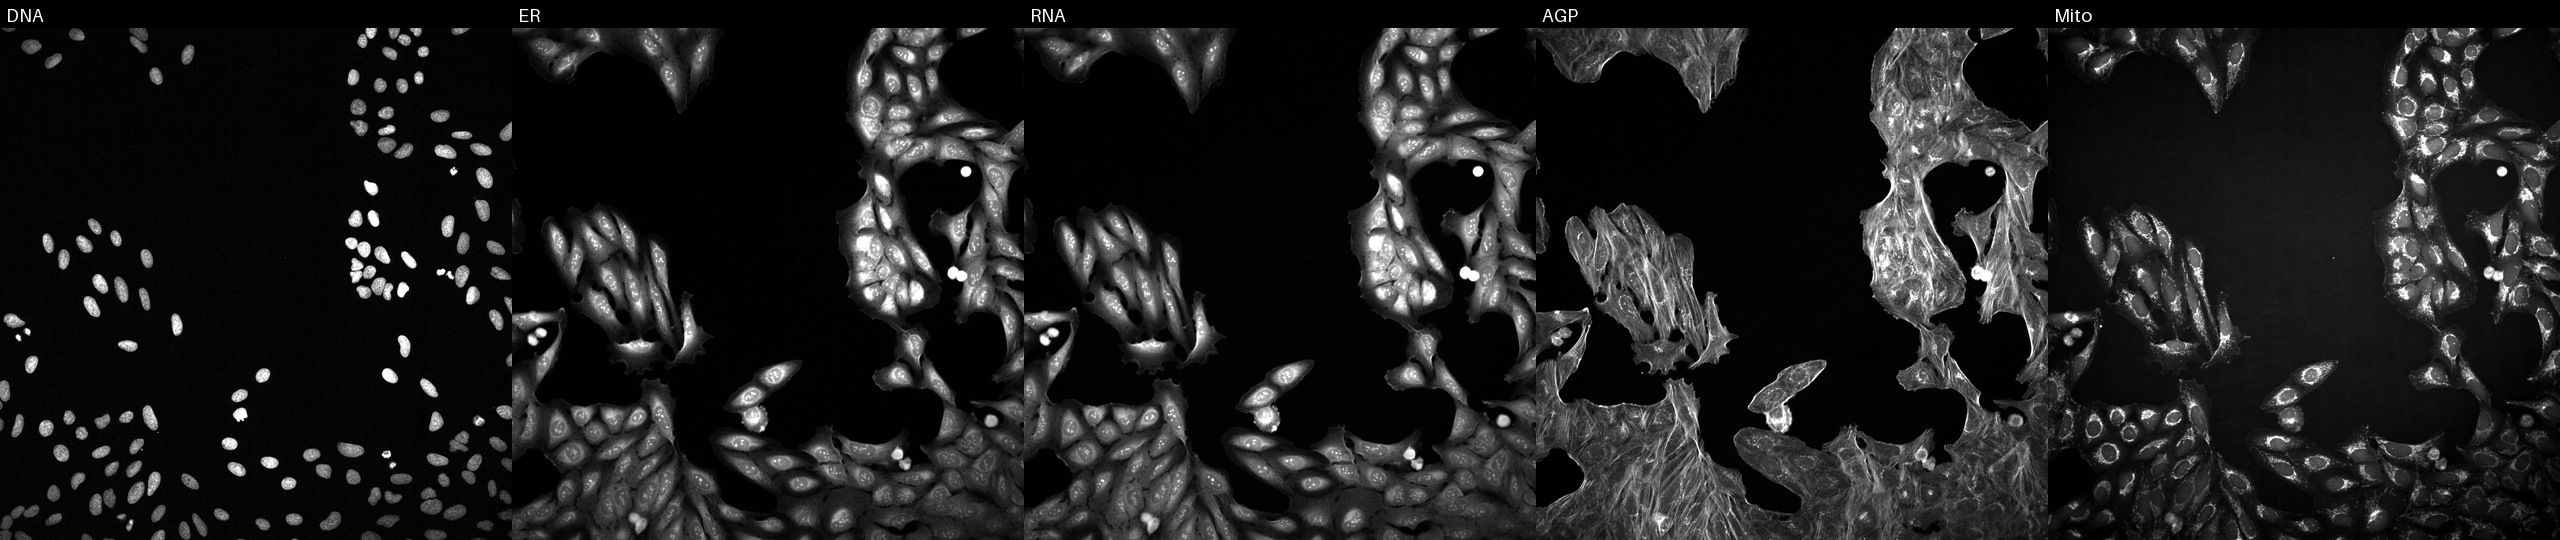
JUMP Cell Painting — COMPOUND plate. U2OS cells exposed to a small-molecule compound [SMILES: COc1cc(CNC(=O)c2ccc(=O)[nH]c2)ccc1OC(F)F]. Channels (left→right): Hoechst 33342, concanavalin A, SYTO 14, phalloidin and WGA, MitoTracker.